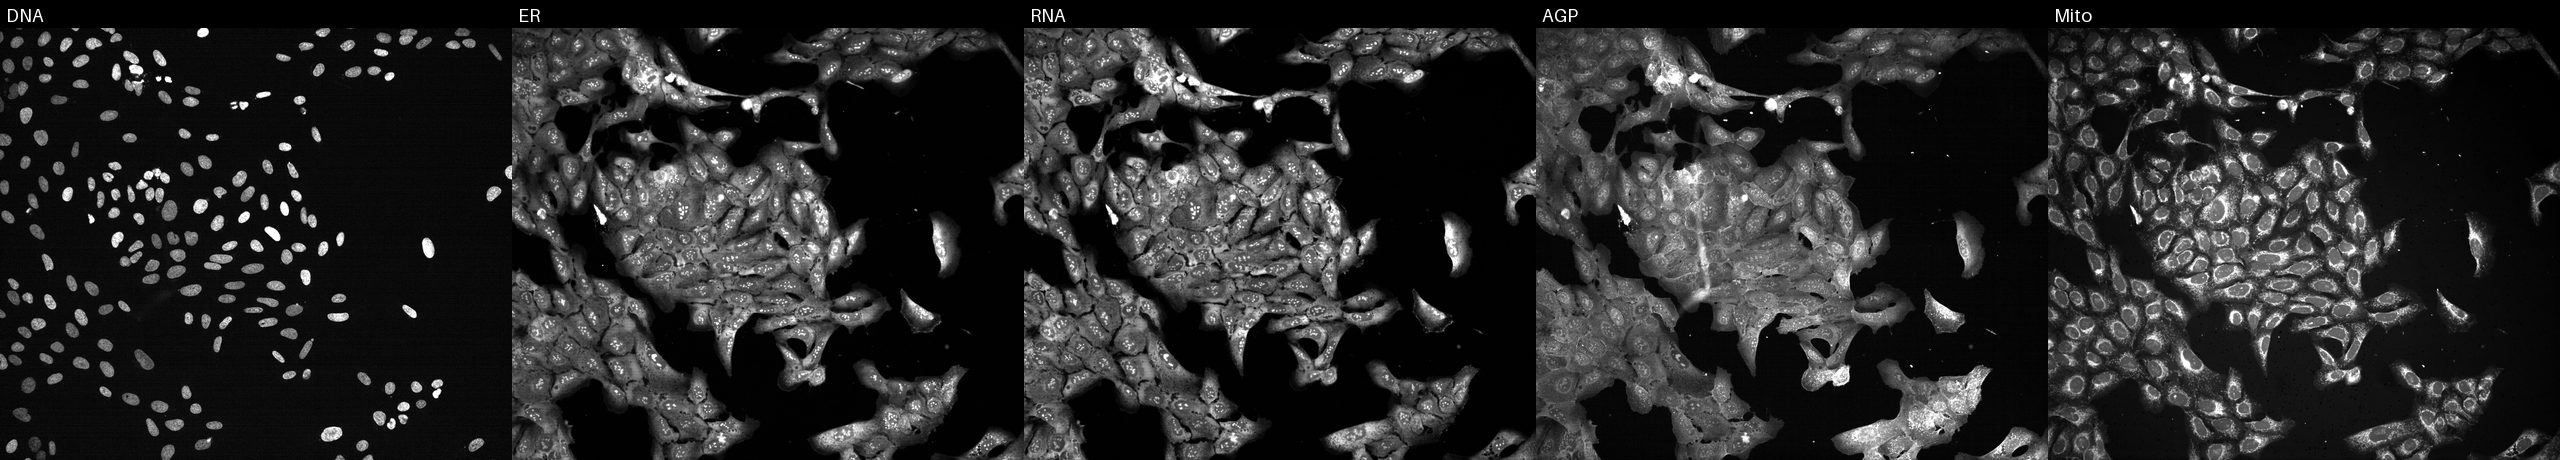
Five-channel Cell Painting image of U2OS cells following CRISPR knockout of EIF2B5. Channels (left→right): DNA, ER, RNA, AGP, and Mito. Source 13, plate CP-CC9-R4-04, well A15.